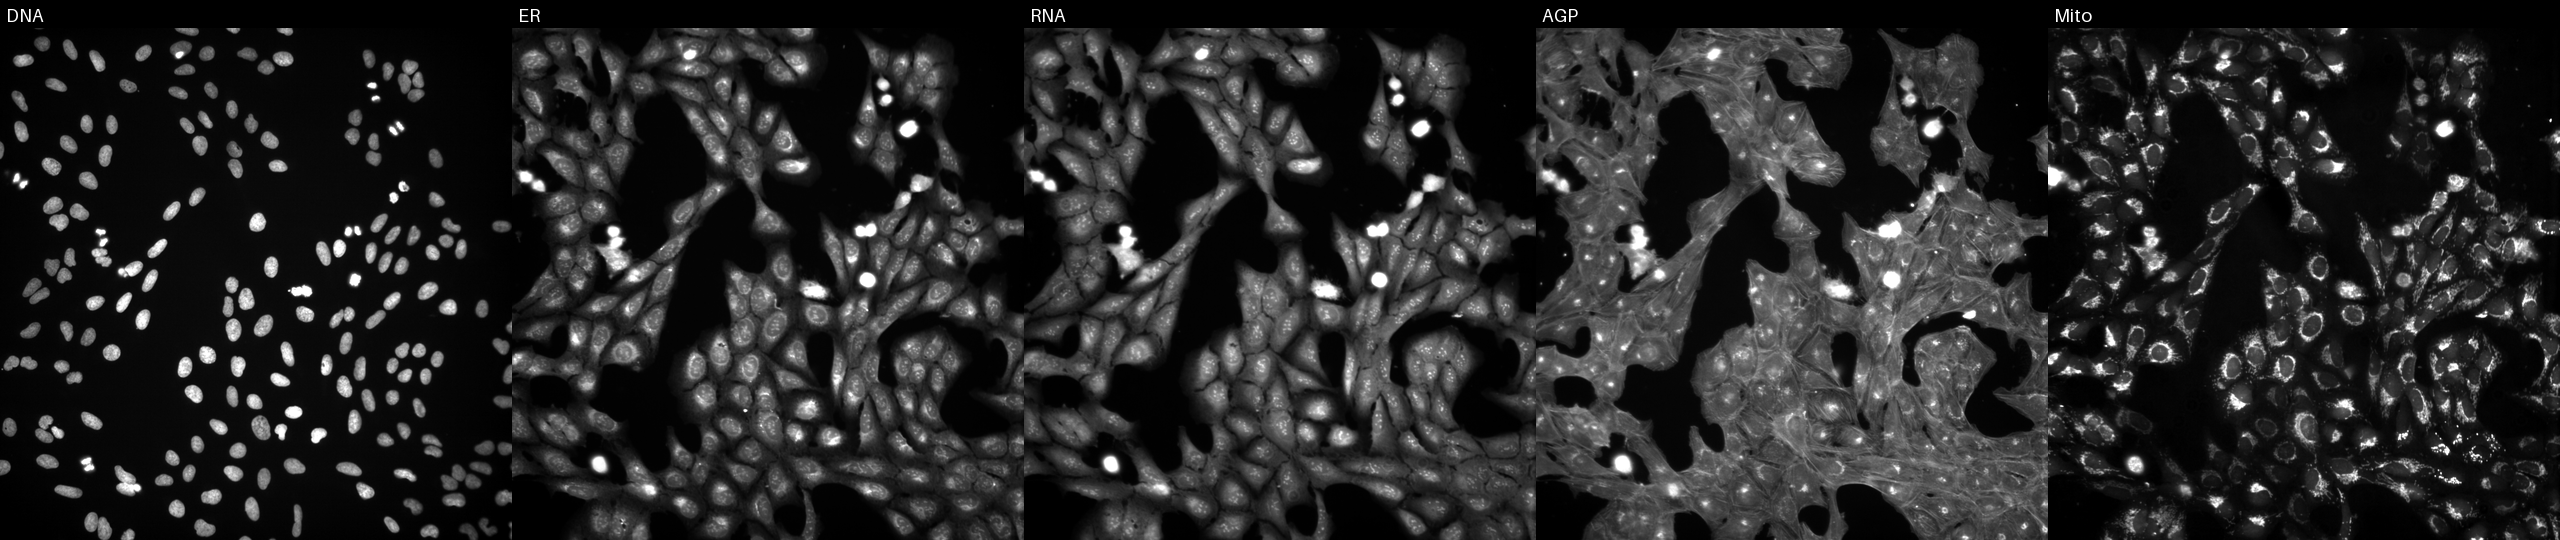
From left to right: DNA, ER, RNA, AGP, and Mito. U2OS osteosarcoma cells exposed to DMSO alone as a negative control (JUMP id JCP2022_033924). Cell Painting assay, JUMP-CP dataset. Source 3, plate JCPQC053, well L03.